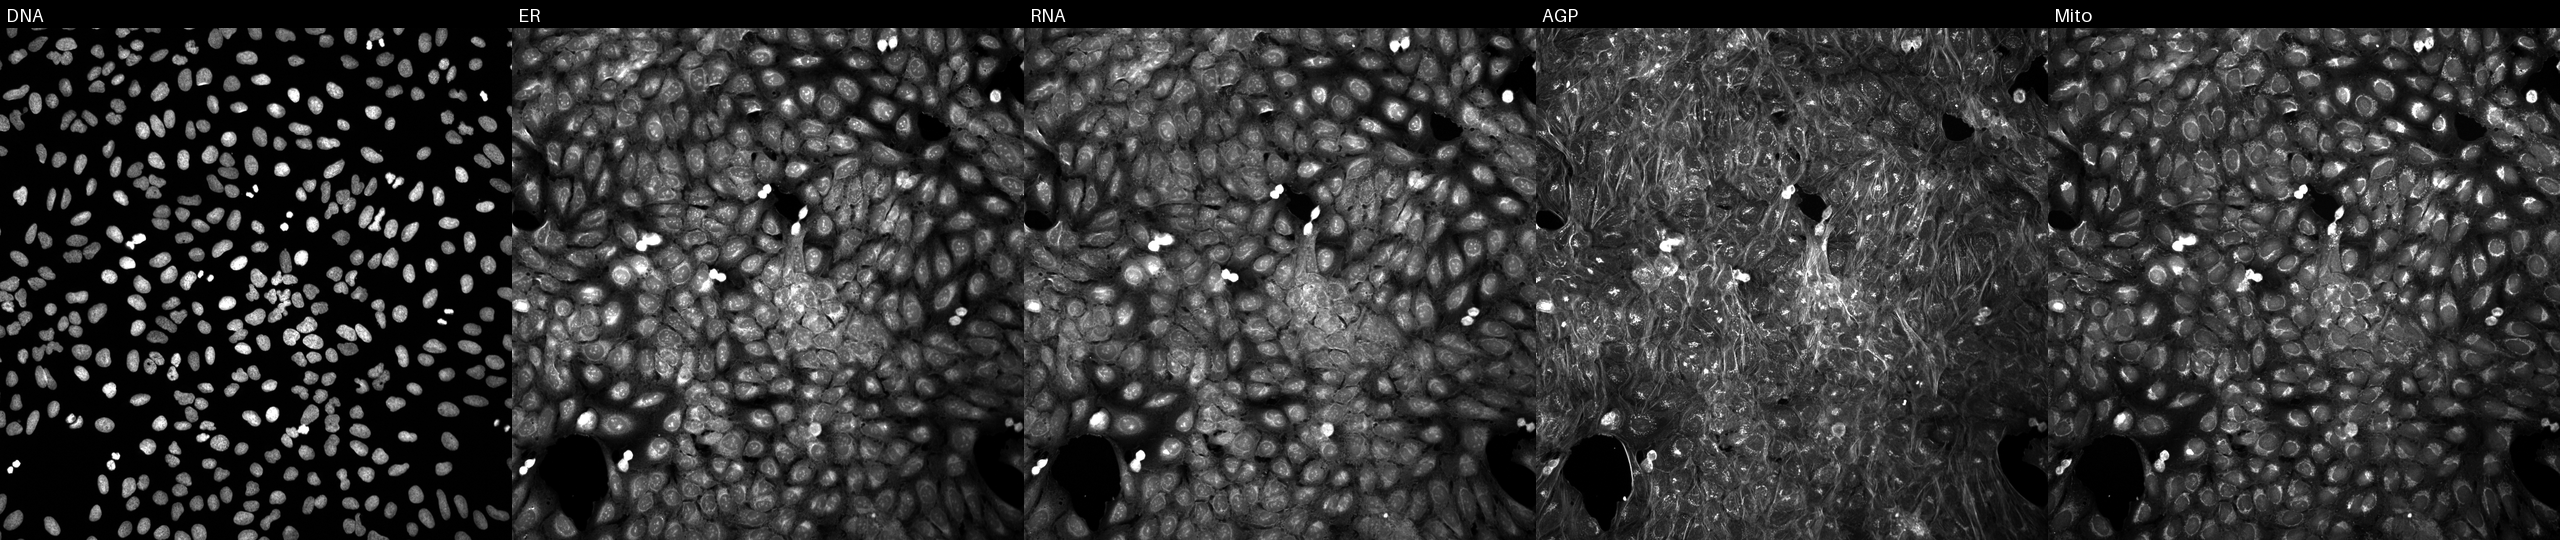
JUMP Cell Painting — COMPOUND plate. U2OS cells treated with DMSO vehicle only (negative control). Channels (left→right): Hoechst 33342, concanavalin A, SYTO 14, phalloidin and WGA, MitoTracker. Source 5, plate APTJUM105, well I23.